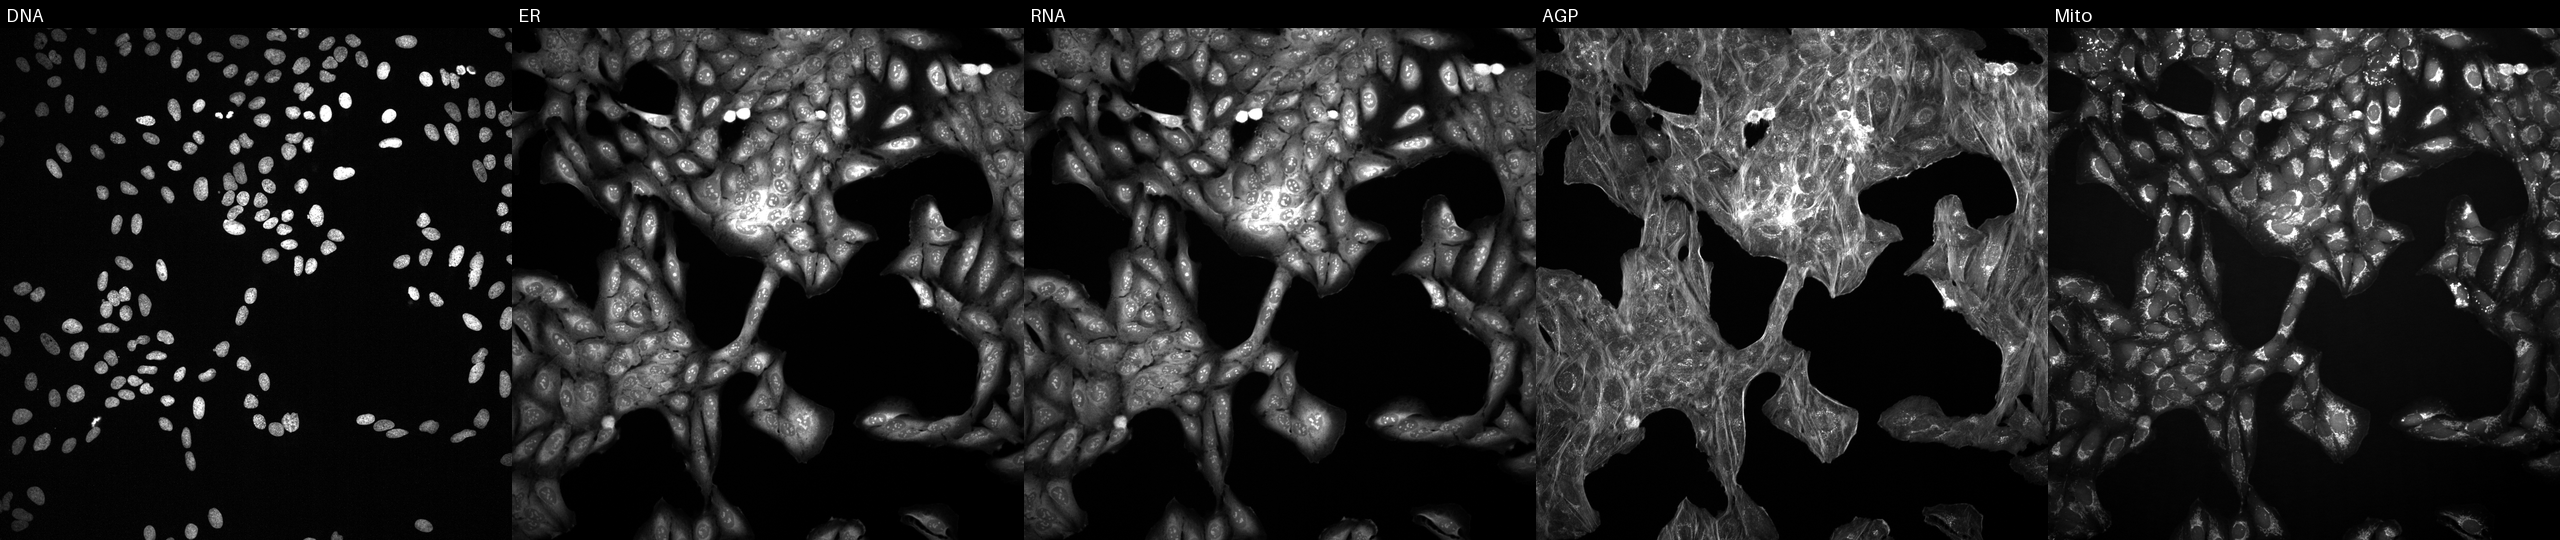
High-content fluorescence microscopy (Cell Painting). Cell line: U2OS. Perturbation: perturbed with a small-molecule compound (JUMP id JCP2022_009419). Channels (left→right): Hoechst 33342, concanavalin A, SYTO 14, phalloidin and WGA, MitoTracker.